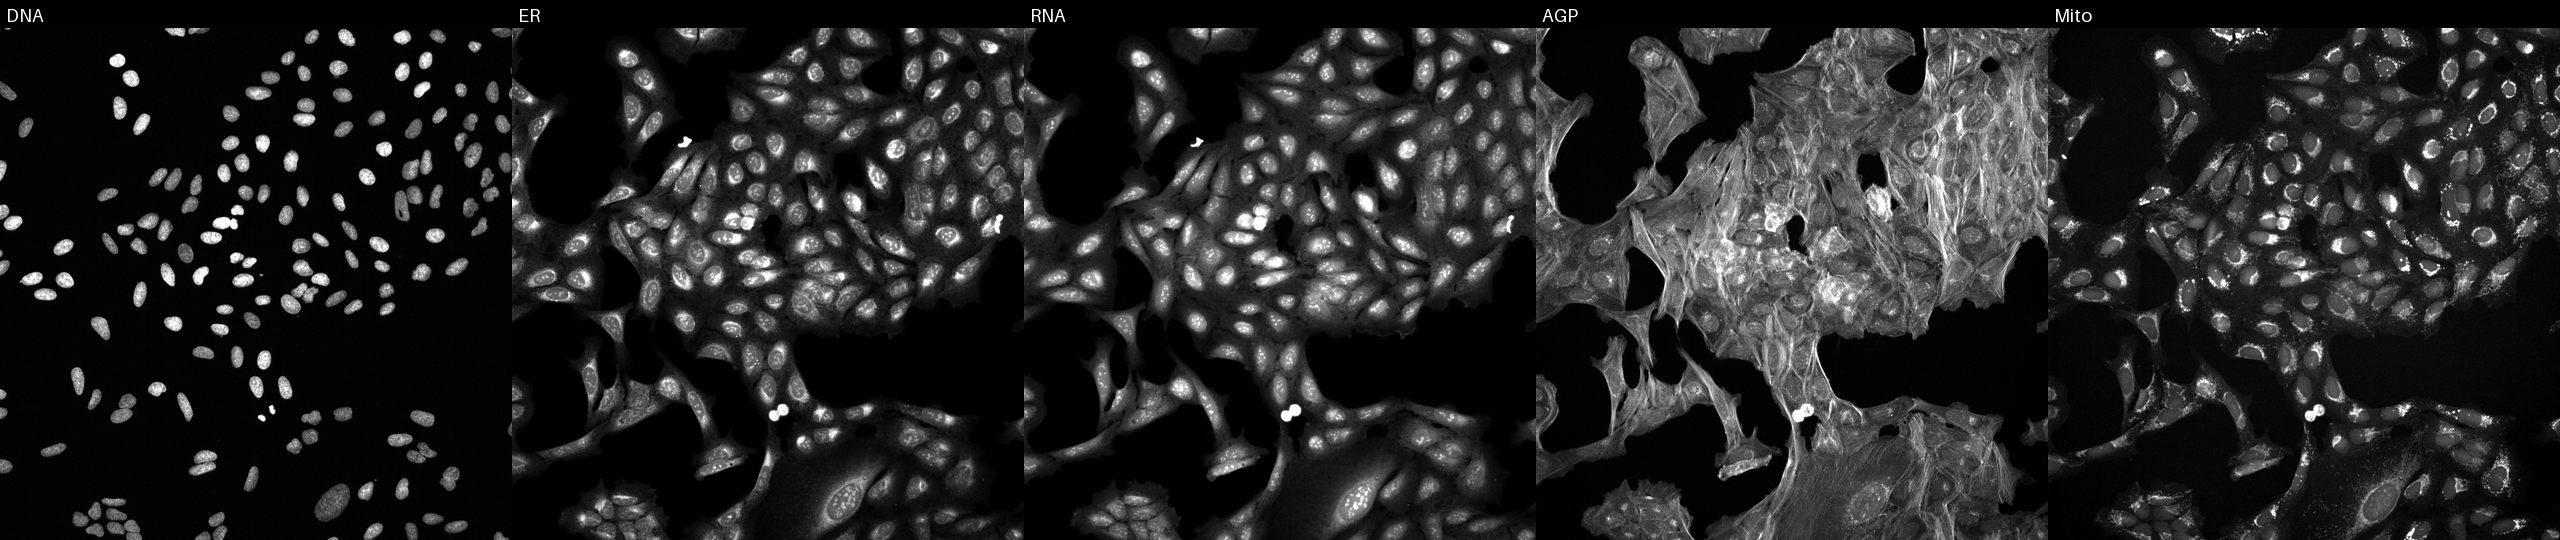
Panels show, left to right, DNA, ER, RNA, AGP, and Mito. U2OS osteosarcoma cells treated with DMSO vehicle only (negative control) (JUMP id JCP2022_033924). Cell Painting assay, JUMP-CP dataset.